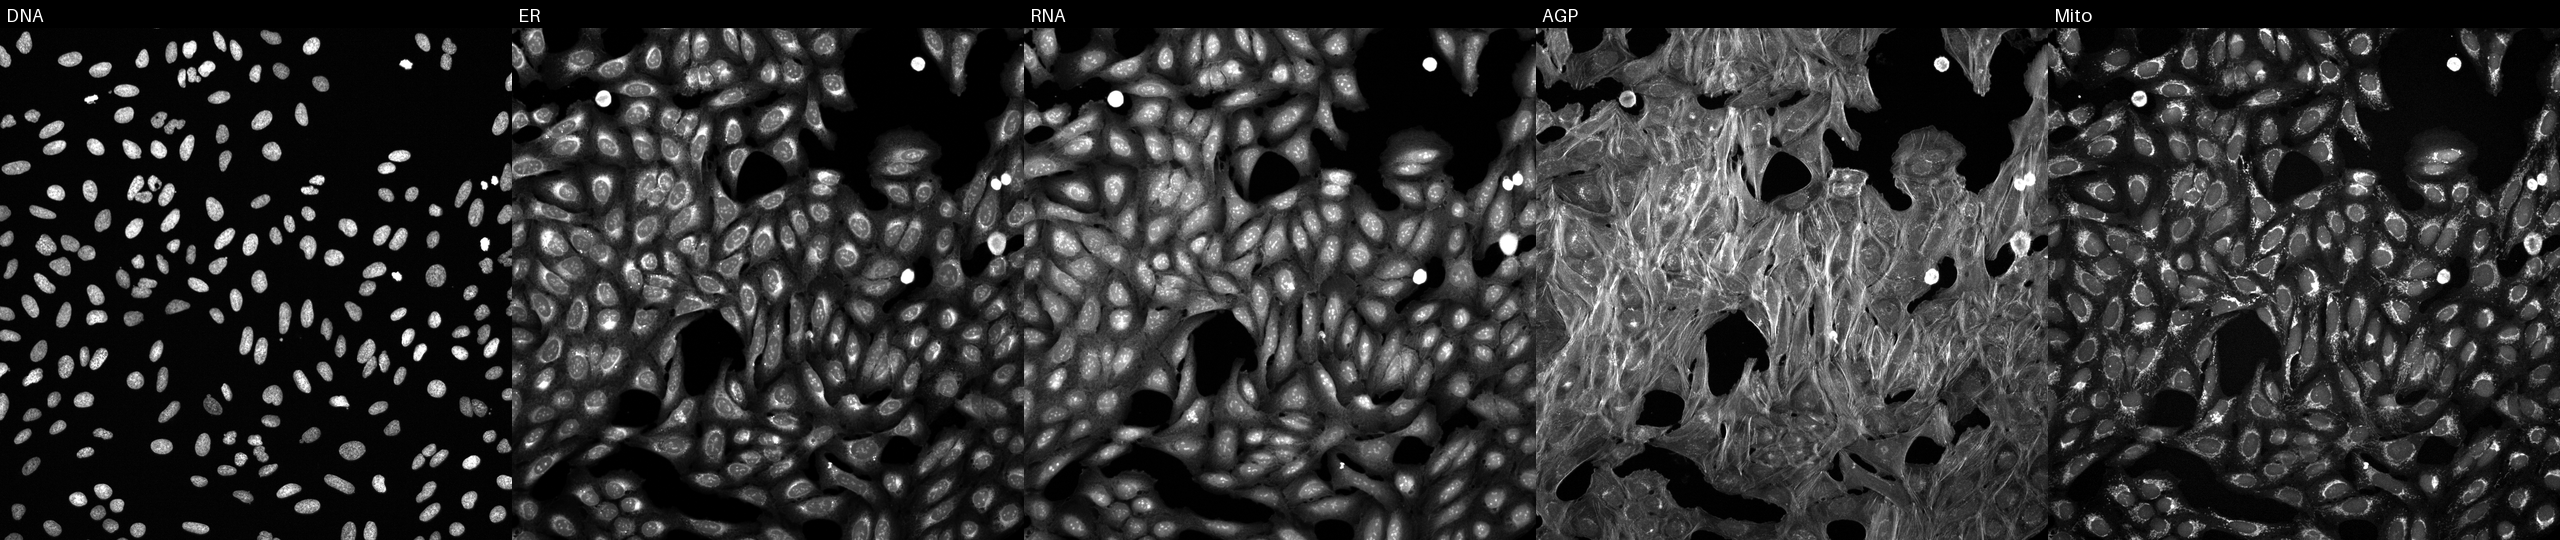
Five-channel Cell Painting image of U2OS cells treated with DMSO vehicle only (negative control) (JUMP id JCP2022_033924). Channels (left→right): DNA, ER, RNA, AGP, and Mito.